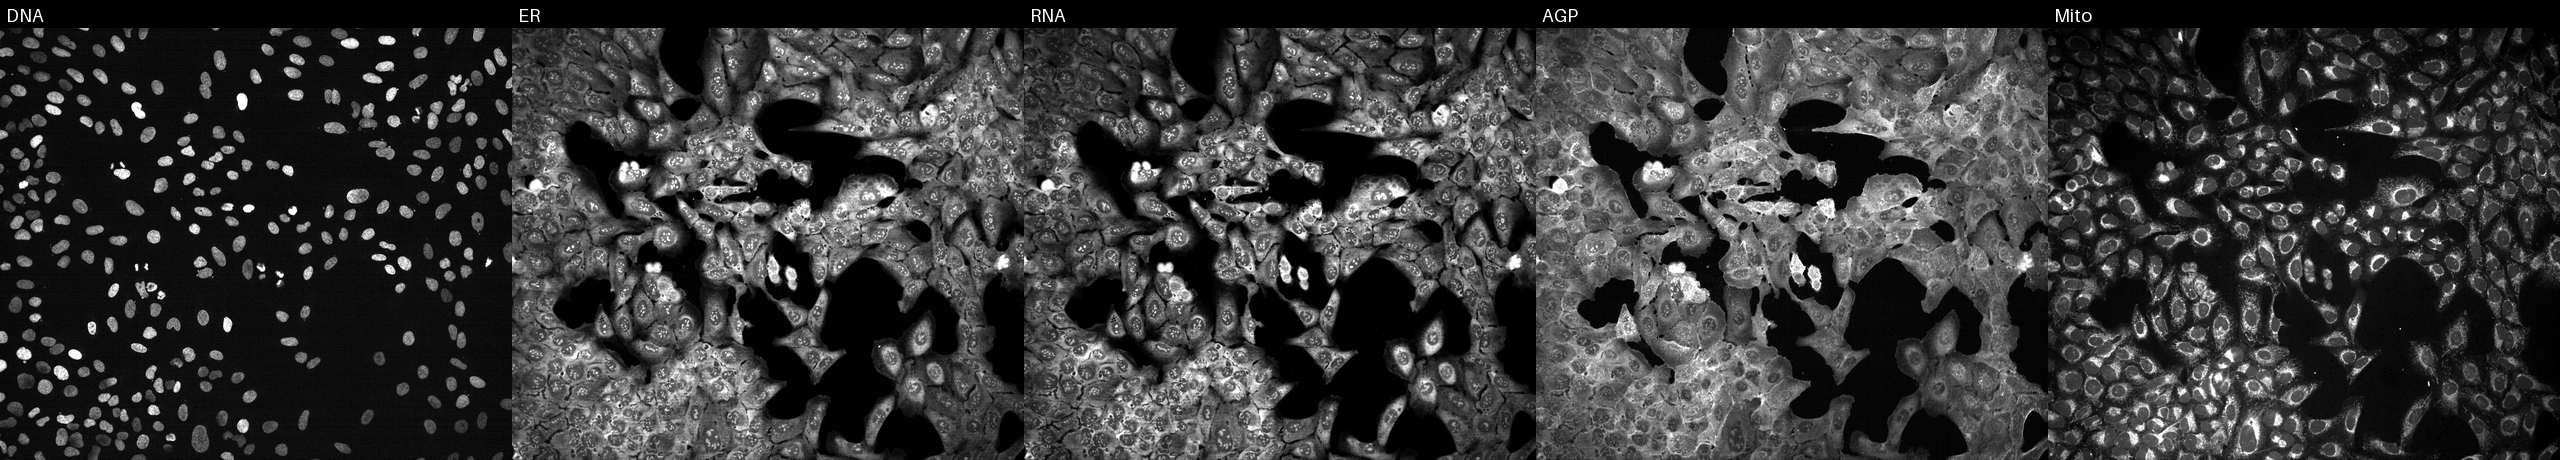
Five-channel Cell Painting image of U2OS cells following CRISPR knockout of PRSS54 (JUMP id JCP2022_805595). Channels (left→right): DNA, ER, RNA, AGP, and Mito.